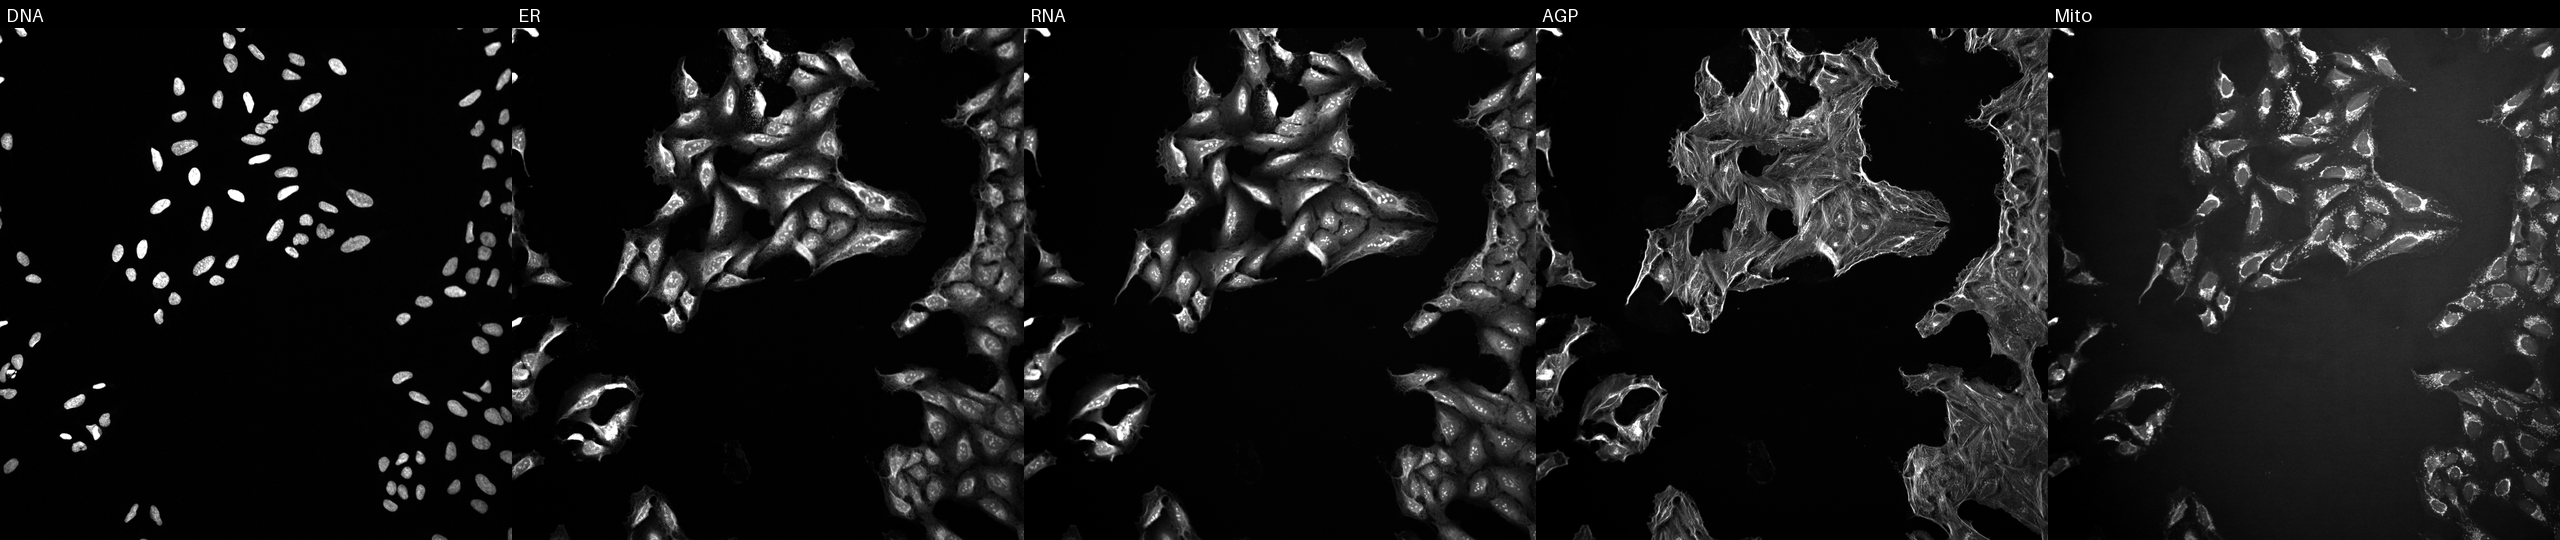
U2OS cells, Cell Painting assay, exposed to a small-molecule compound (InChIKey IFIUFCJFLGCQPH-UHFFFAOYSA-N) (JUMP id JCP2022_034709). From left to right: DNA, ER, RNA, AGP, and Mito. Each panel is percentile-stretched 16-bit fluorescence. Source 10, plate Dest210727-153003, well G17.